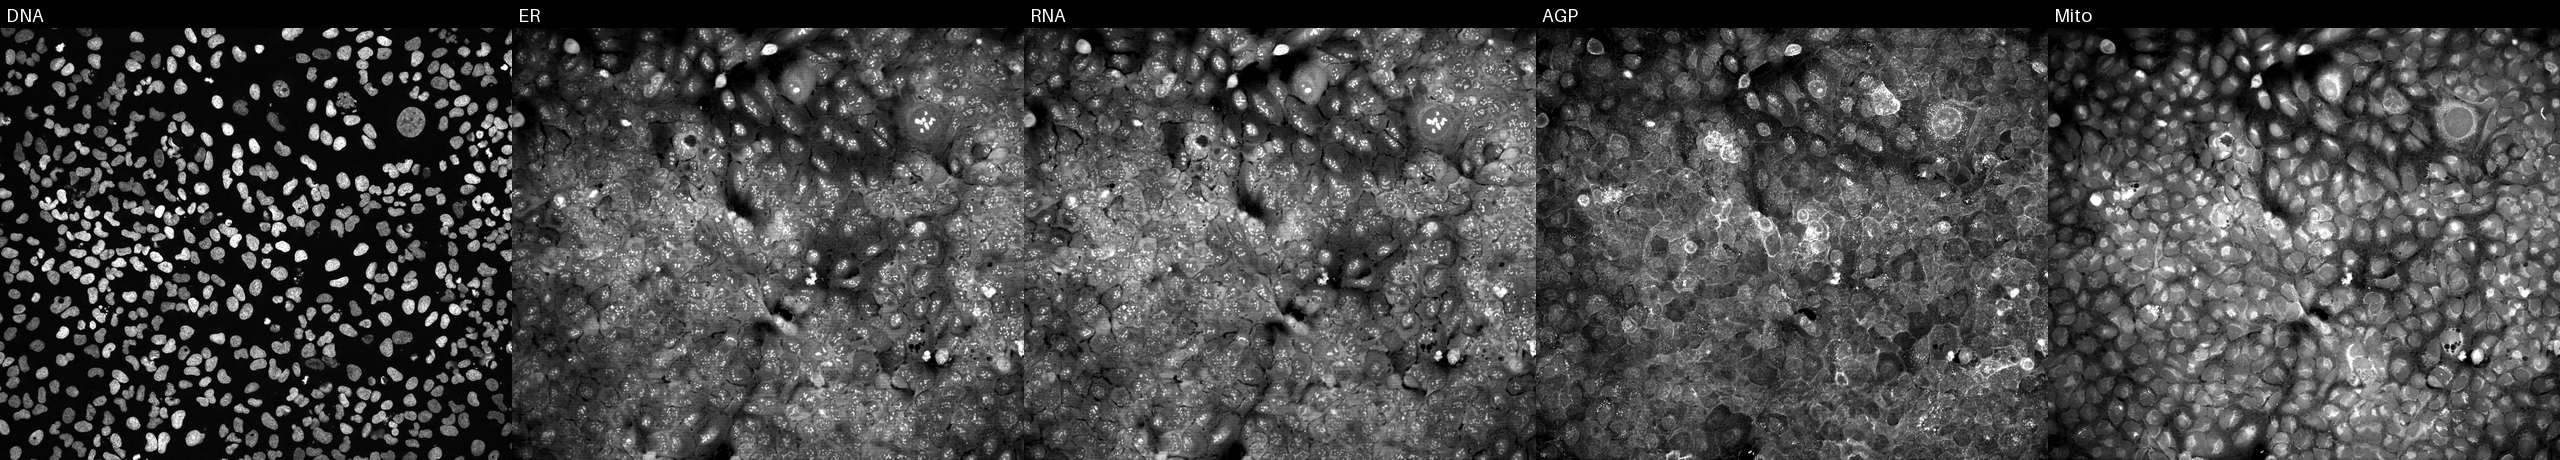
JUMP Cell Painting — CRISPR plate. U2OS cells with B4GAT1 knocked out by CRISPR (JUMP id JCP2022_800800). From left to right: DNA, ER, RNA, AGP, and Mito.